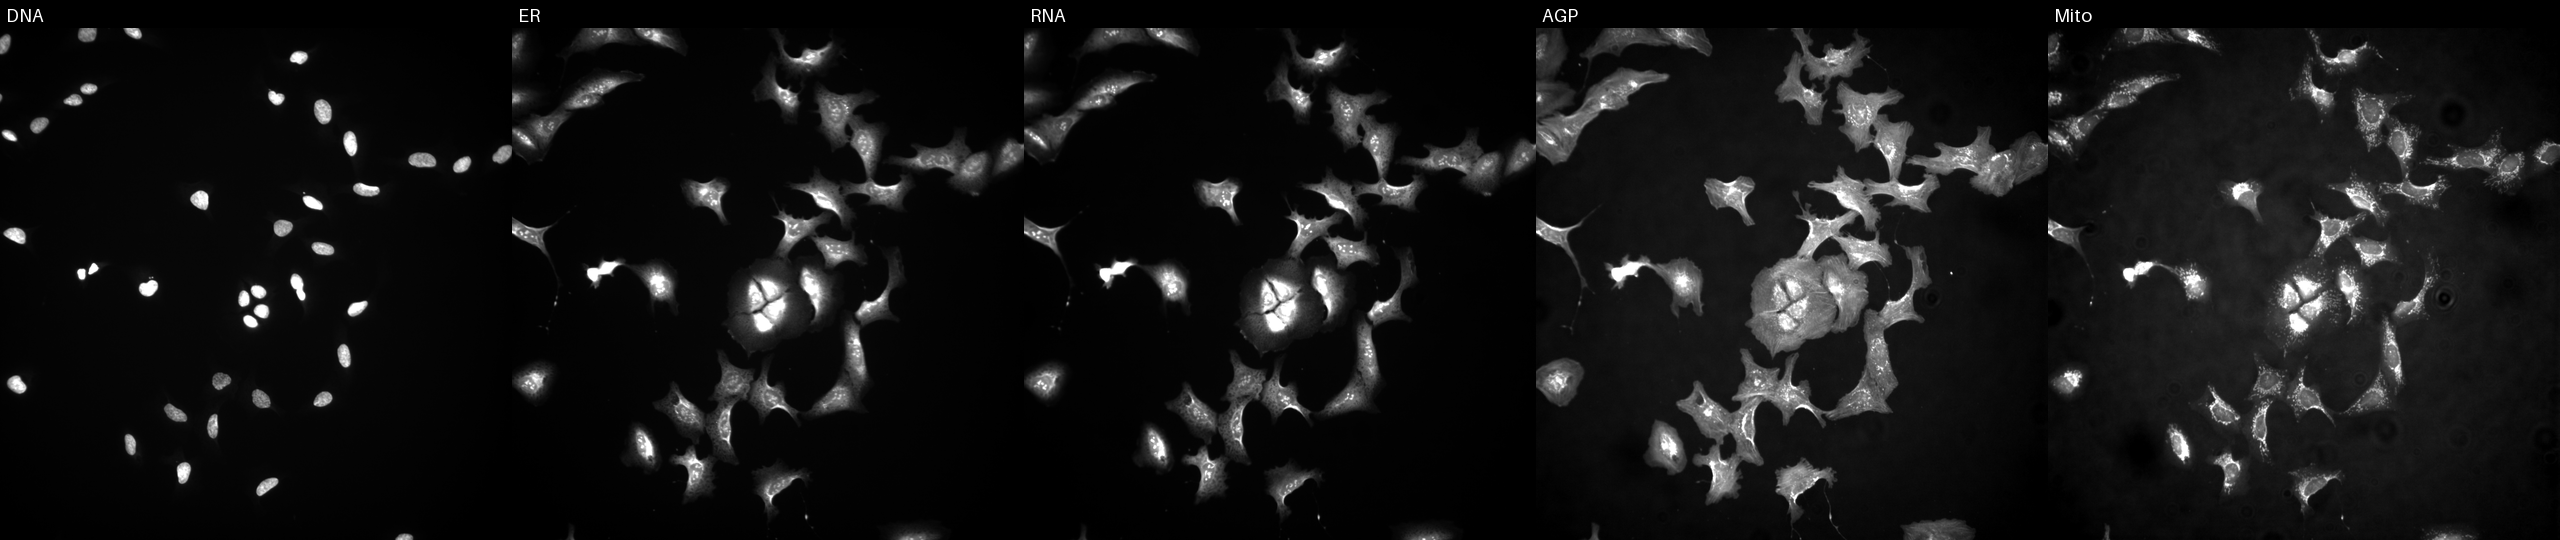
Panels show, left to right, DNA (nuclei); ER (endoplasmic reticulum); RNA (nucleoli and cytoplasmic RNA); AGP (actin cytoskeleton, Golgi, and plasma membrane); Mito (mitochondria). U2OS osteosarcoma cells overexpressing PIWIL2 via ORF transduction (JUMP id JCP2022_903309). Cell Painting assay, JUMP-CP dataset. Source 4, plate BR00124784, well K19.